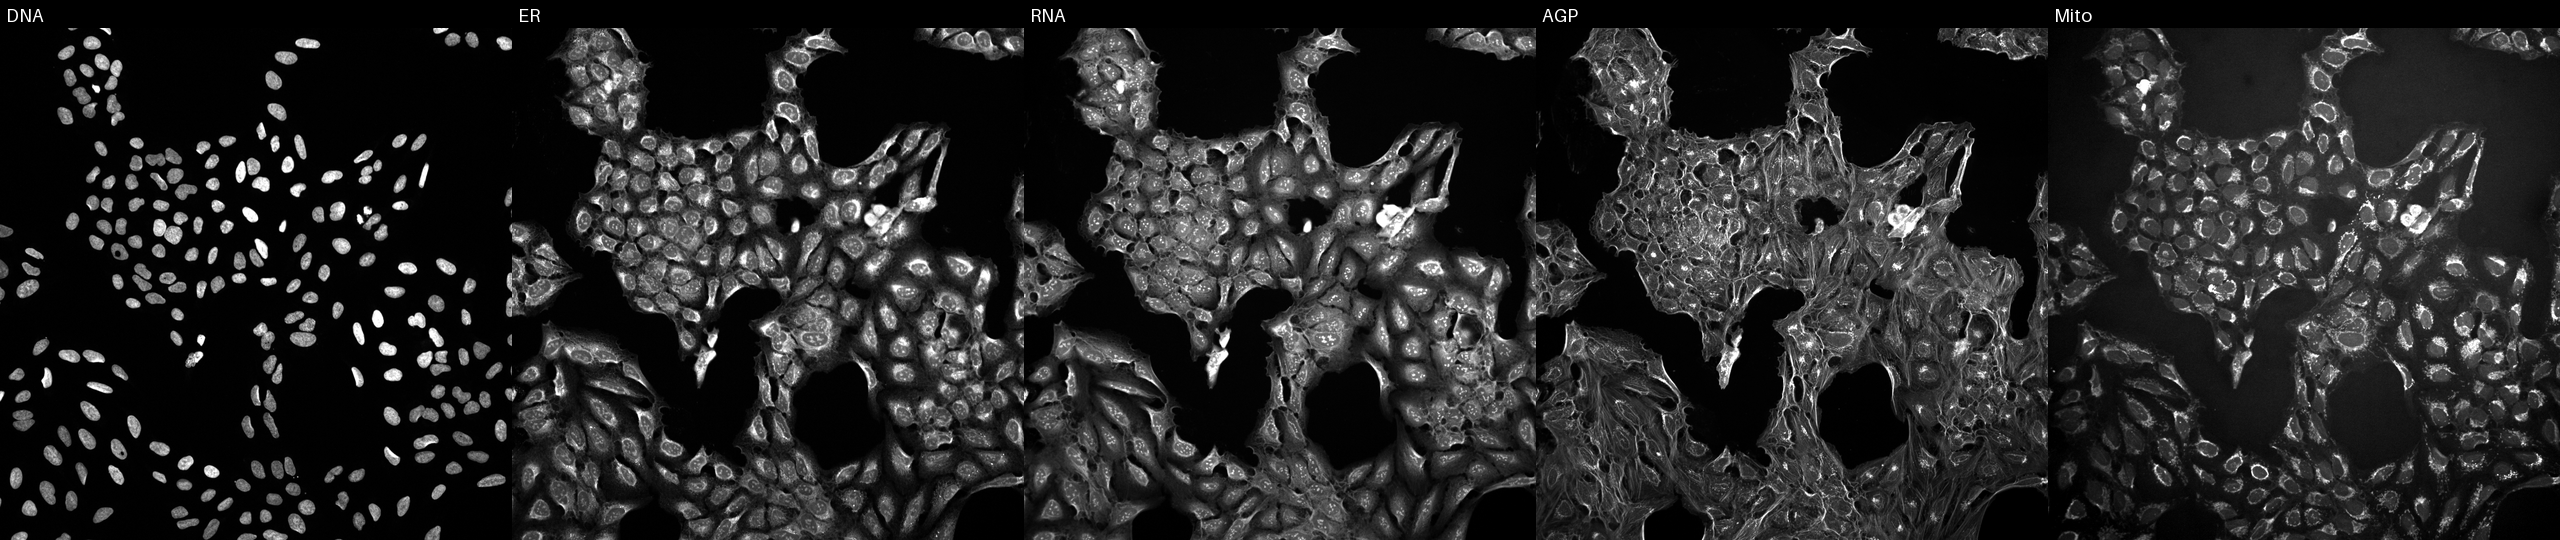
Five-channel Cell Painting image of U2OS cells treated with DMSO vehicle only (negative control). Panels show, left to right, DNA (nuclei); ER (endoplasmic reticulum); RNA (nucleoli and cytoplasmic RNA); AGP (actin cytoskeleton, Golgi, and plasma membrane); Mito (mitochondria). Source 10, plate Dest210531-152324, well M02.